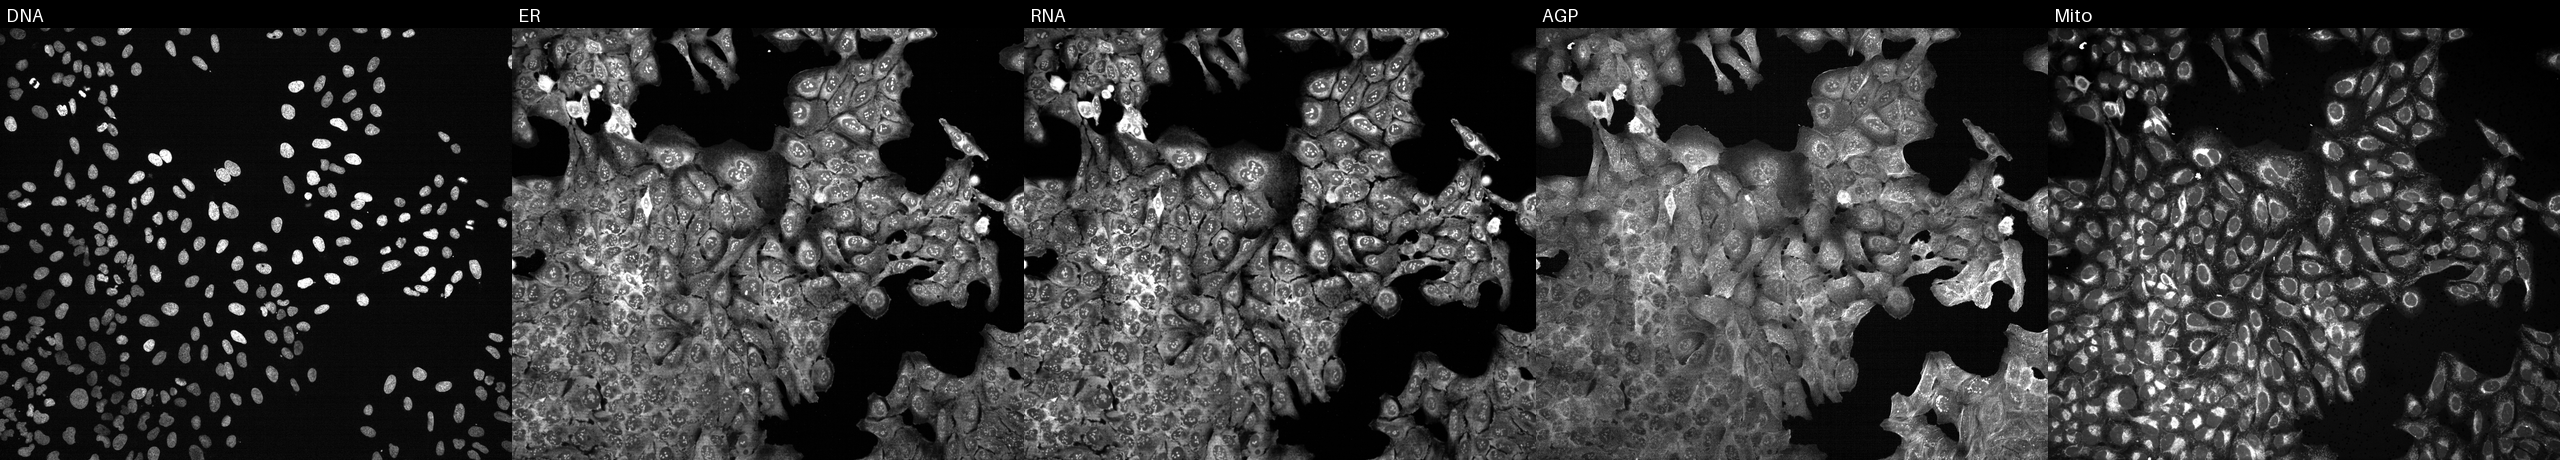
U2OS cells, Cell Painting assay, following CRISPR knockout of TXNRD3. Panels show, left to right, DNA, ER, RNA, AGP, and Mito. Each panel is percentile-stretched 16-bit fluorescence.